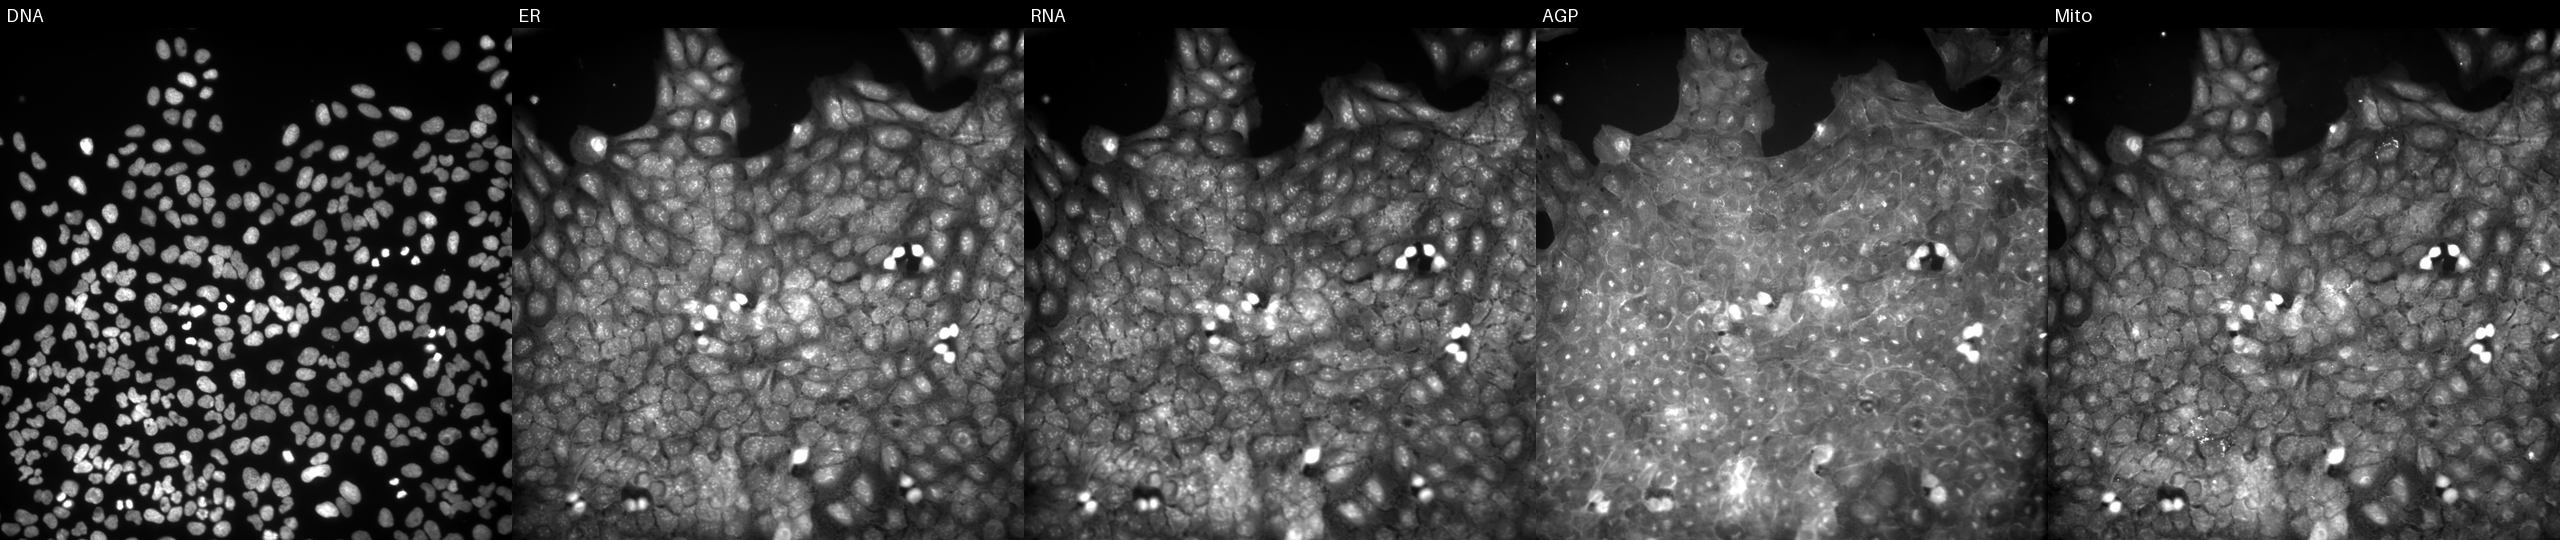
U2OS cells, Cell Painting assay, treated with a small-molecule compound (InChIKey SNFMCRFPQQJHOO-UHFFFAOYSA-N) (JUMP id JCP2022_084344). The five panels, left to right, show Hoechst 33342, concanavalin A, SYTO 14, phalloidin and WGA, MitoTracker. Each panel is percentile-stretched 16-bit fluorescence. Source 9, plate GR00003382, well AE21.